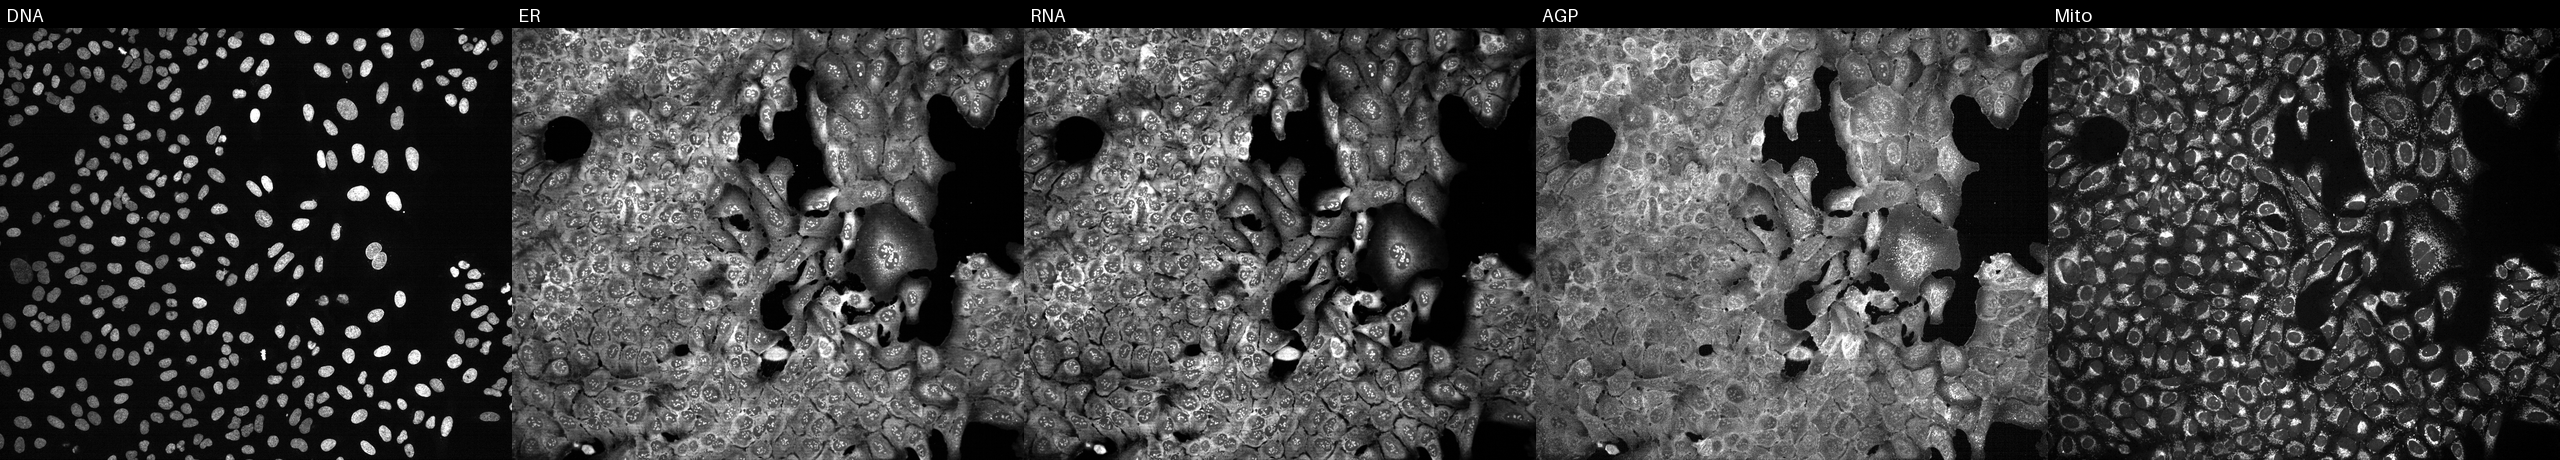
High-content fluorescence microscopy (Cell Painting). Cell line: U2OS. Perturbation: following CRISPR knockout of NDST4 (JUMP id JCP2022_804471). Channels (left→right): Hoechst 33342, concanavalin A, SYTO 14, phalloidin and WGA, MitoTracker.